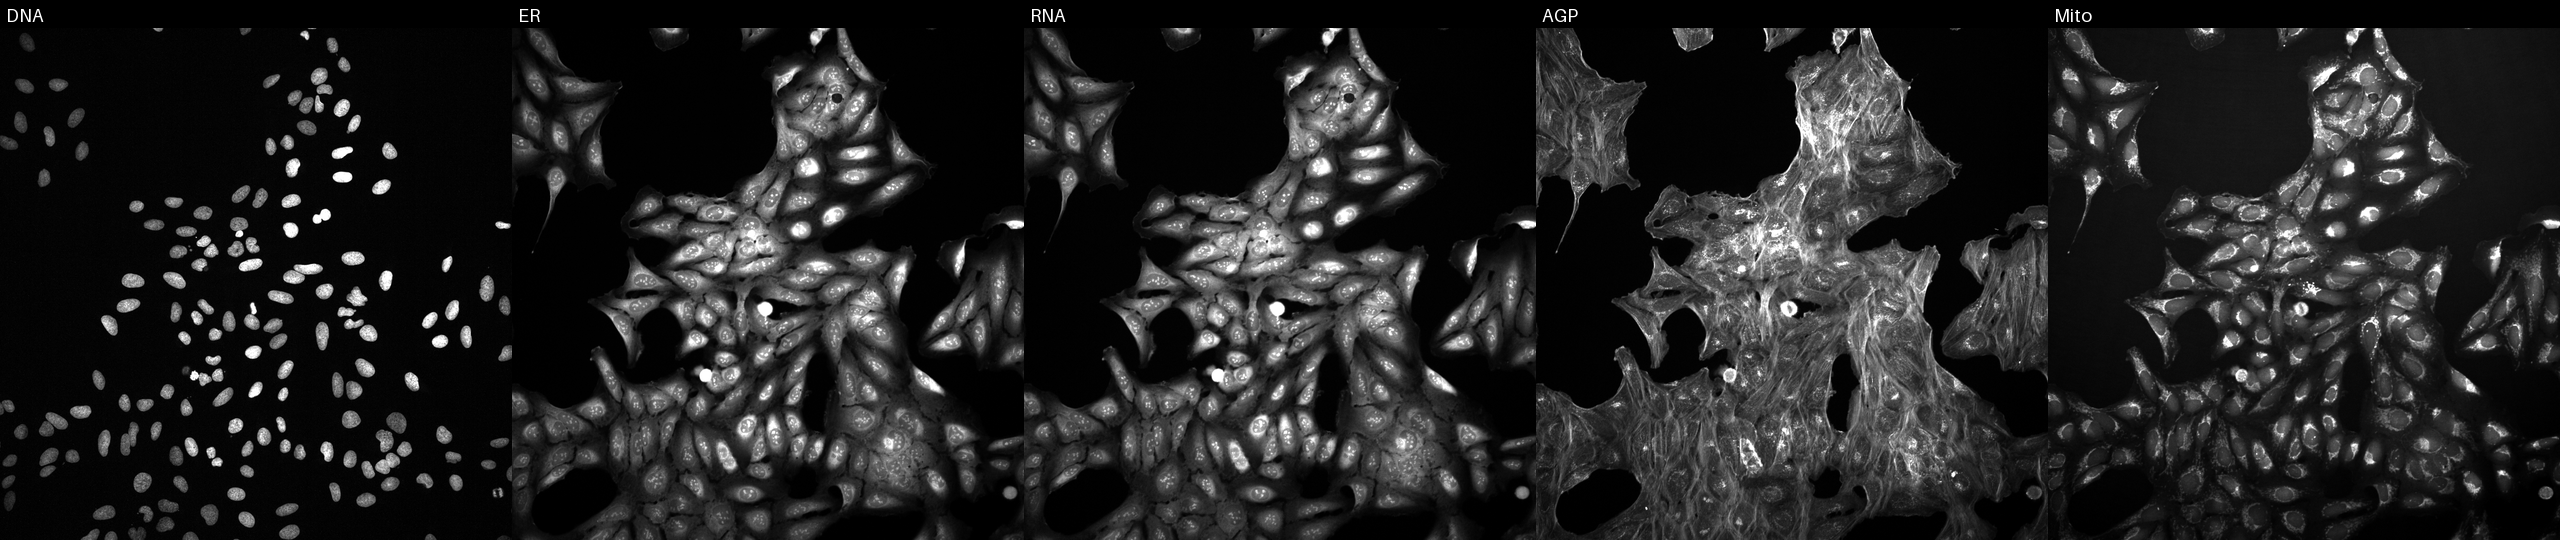
Five-channel Cell Painting image of U2OS cells exposed to a small-molecule compound (InChIKey OJLOPKGSLYJEMD-UHFFFAOYSA-N) [SMILES: CCCCC(C)(O)CC=CC1C(O)CC(=O)C1CCCCCCC(=O)OC]. Panels show, left to right, Hoechst 33342, concanavalin A, SYTO 14, phalloidin and WGA, MitoTracker.